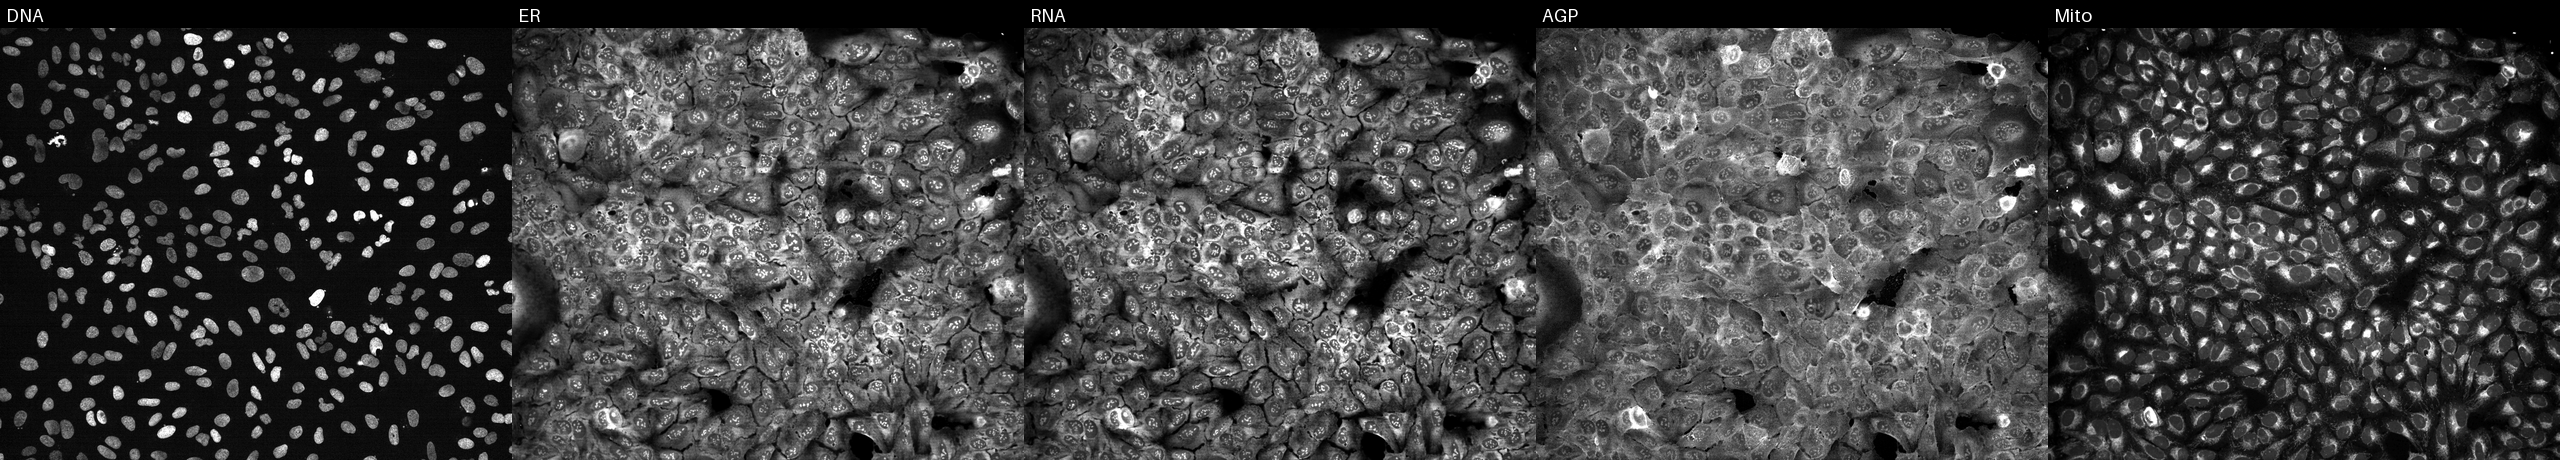
JUMP Cell Painting — CRISPR plate. U2OS cells CRISPR-edited to disrupt SLC11A2 (JUMP id JCP2022_806364). Channels (left→right): Hoechst 33342, concanavalin A, SYTO 14, phalloidin and WGA, MitoTracker.